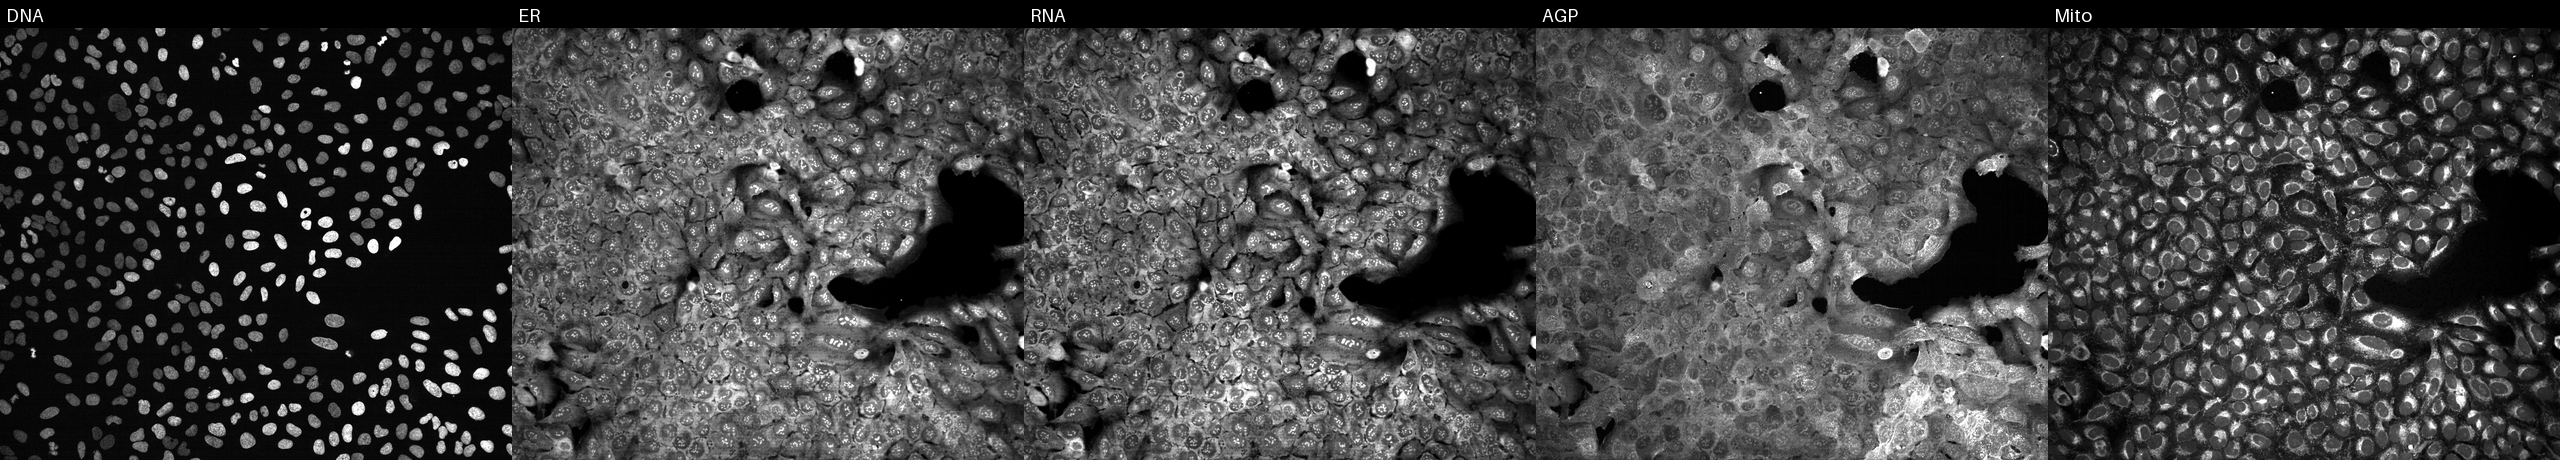
This image strip shows the five Cell Painting channels for a single field of U2OS cells with no CRISPR guide (negative control). The five panels, left to right, show DNA (nuclei); ER (endoplasmic reticulum); RNA (nucleoli and cytoplasmic RNA); AGP (actin cytoskeleton, Golgi, and plasma membrane); Mito (mitochondria). Source 13, plate CP-CC9-R3-02, well H02.